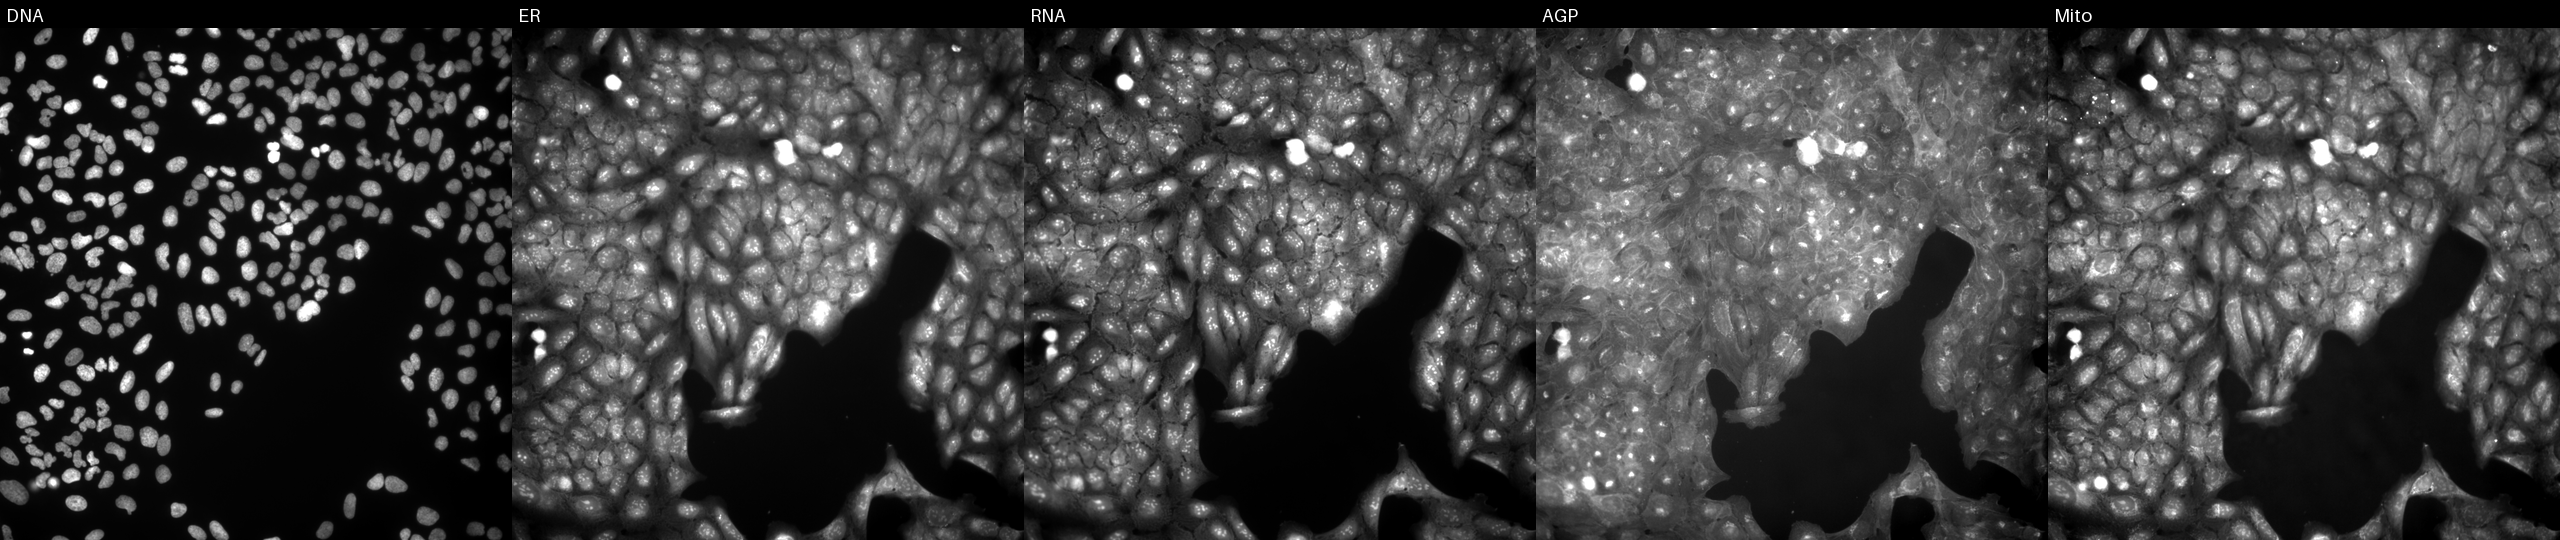
This image strip shows the five Cell Painting channels for a single field of U2OS cells perturbed with a small-molecule compound (InChIKey RBJODQHLUNRRBU-UHFFFAOYSA-N). The five panels, left to right, show Hoechst 33342, concanavalin A, SYTO 14, phalloidin and WGA, MitoTracker. Source 9, plate GR00003382, well P21.